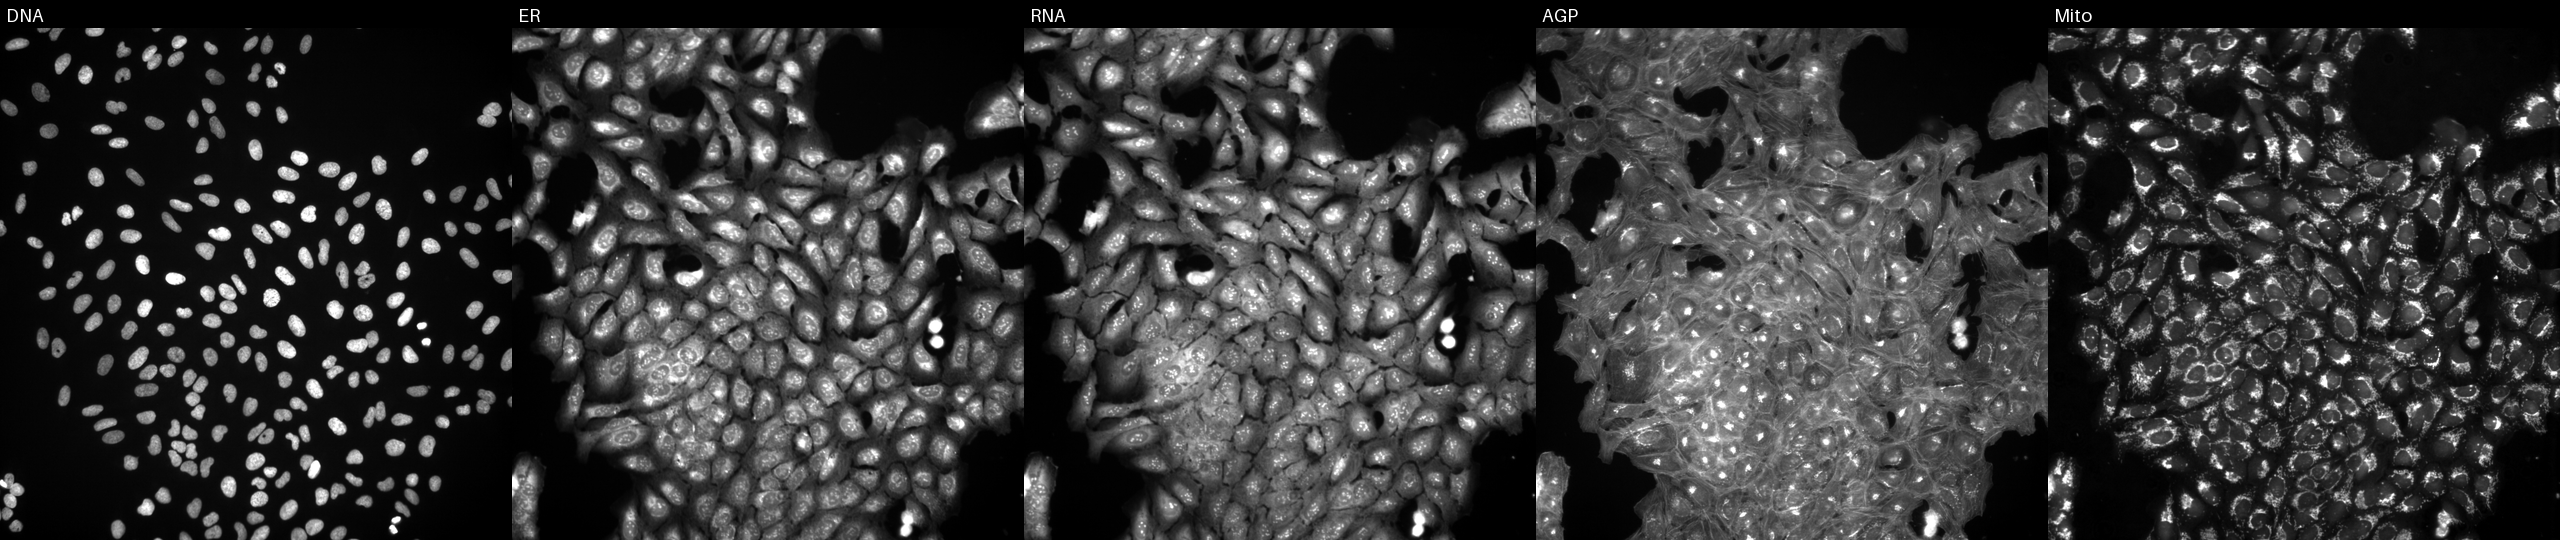
JUMP Cell Painting — COMPOUND plate. U2OS cells treated with a small-molecule compound (InChIKey DRNFJHDNEUXAMP-UHFFFAOYSA-N) [SMILES: COc1cc(C(=O)N2CCN(C(c3ccccc3)c3ccccc3)CC2)cc(OC)c1OC]. Channels (left→right): Hoechst 33342, concanavalin A, SYTO 14, phalloidin and WGA, MitoTracker. Source 3, plate BR5867a3, well D18.